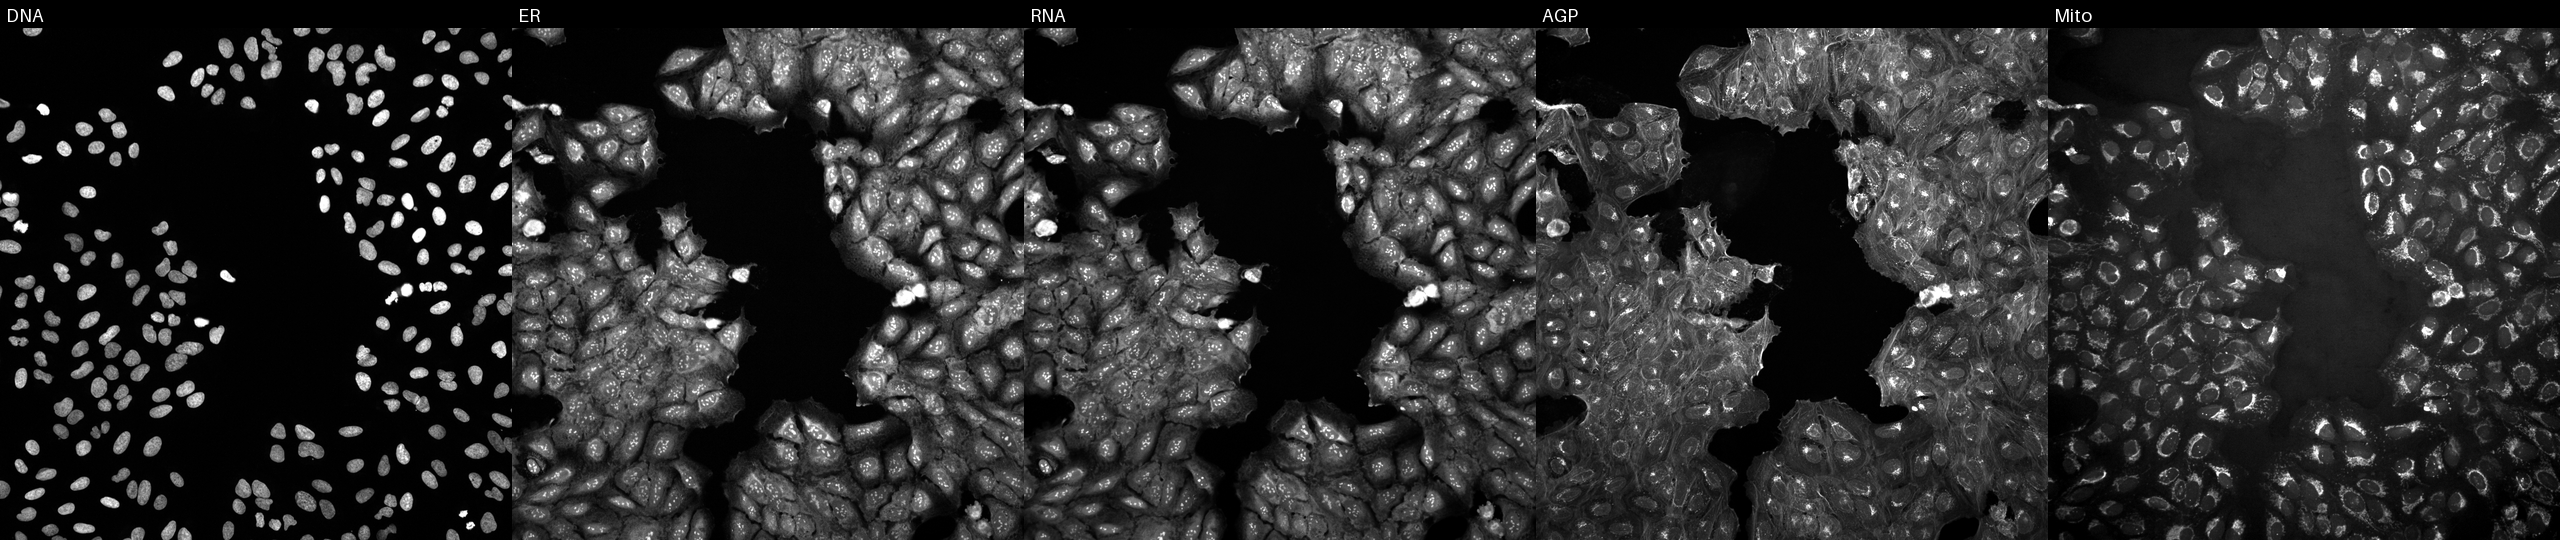
U2OS cells, Cell Painting assay, untreated (empty-well control) (JUMP id JCP2022_999999). The five panels, left to right, show Hoechst 33342, concanavalin A, SYTO 14, phalloidin and WGA, MitoTracker. Each panel is percentile-stretched 16-bit fluorescence.